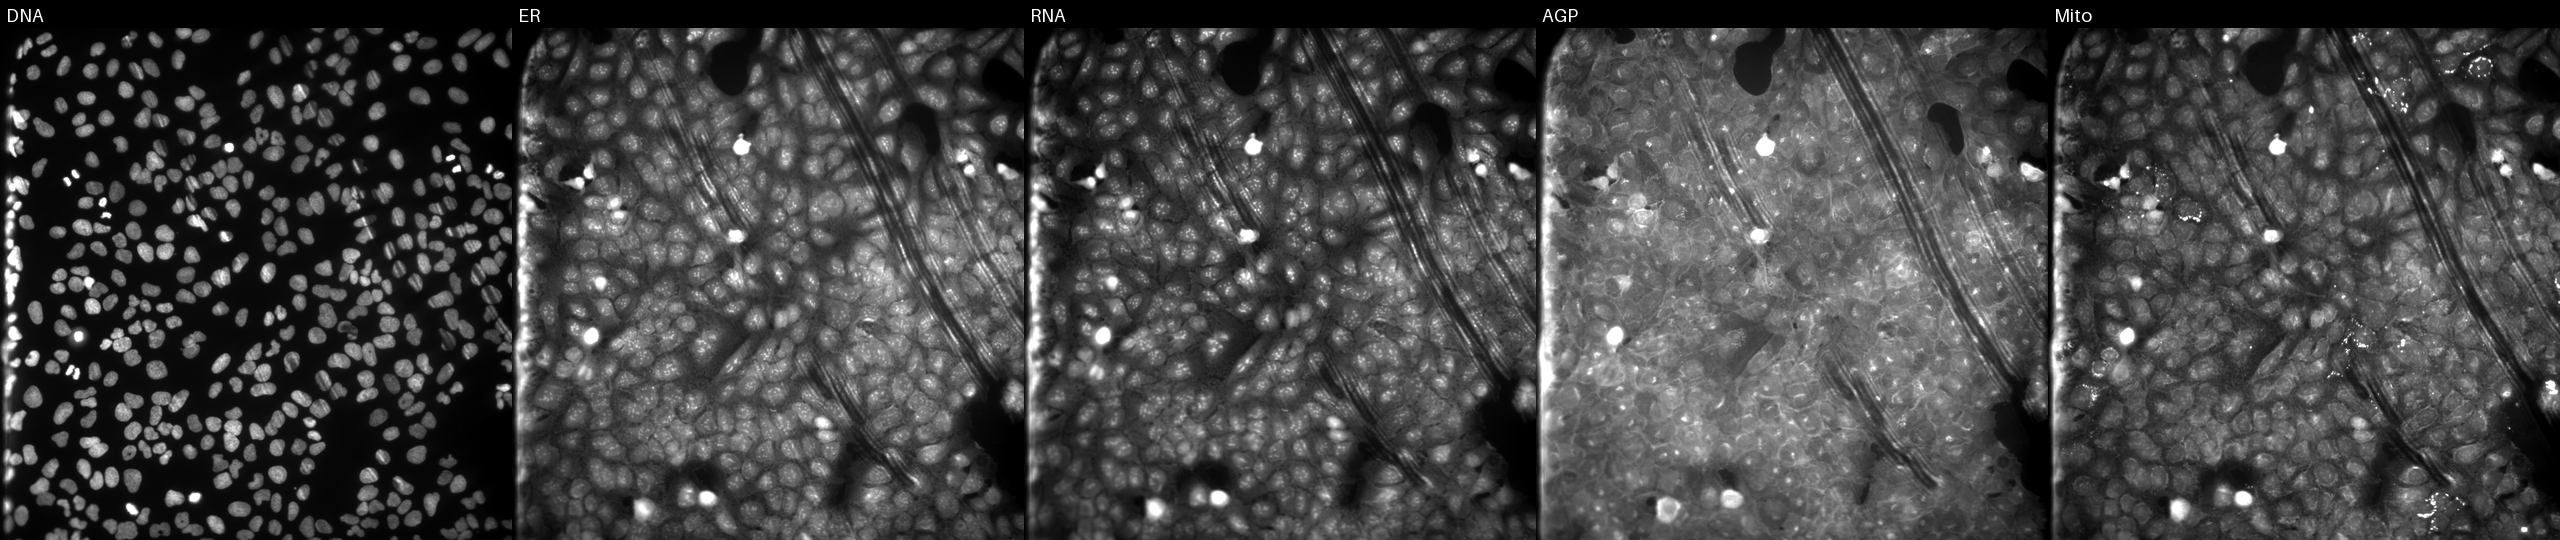
U2OS cells, Cell Painting assay, exposed to the positive-control compound quinidine. Panels show, left to right, DNA, ER, RNA, AGP, and Mito. Each panel is percentile-stretched 16-bit fluorescence.